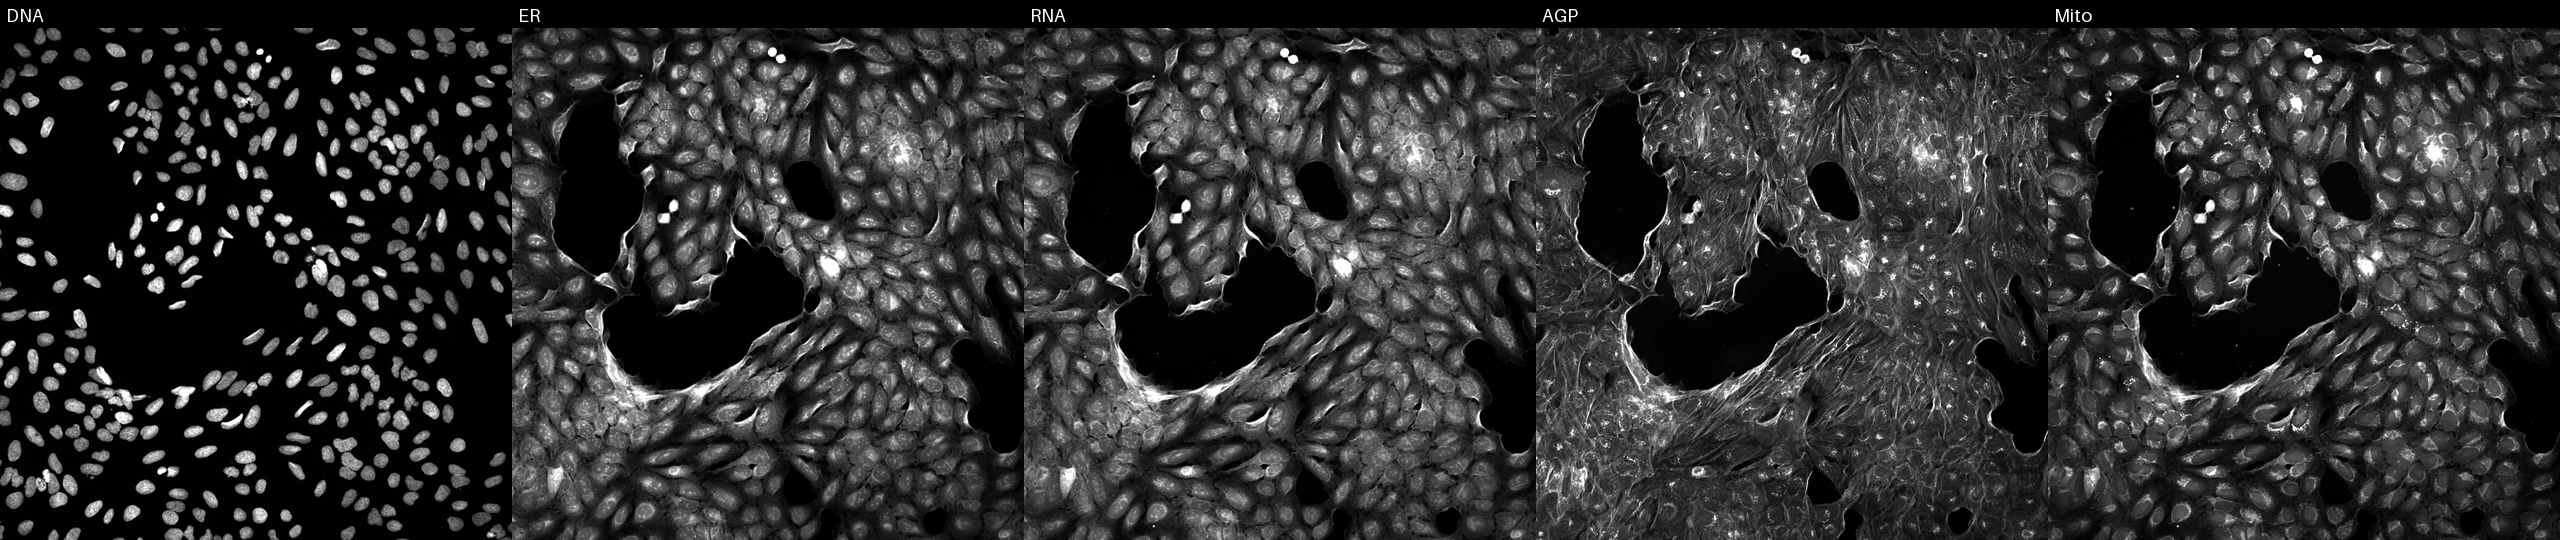
JUMP Cell Painting — COMPOUND plate. U2OS cells exposed to a small-molecule compound (InChIKey MAMSZPMYOCNUOR-UHFFFAOYSA-N) [SMILES: COCC(=O)NC1CN(C(=O)c2cc3ccccc3[nH]2)CCC1c1nc(C)no1]. Panels show, left to right, DNA, ER, RNA, AGP, and Mito.